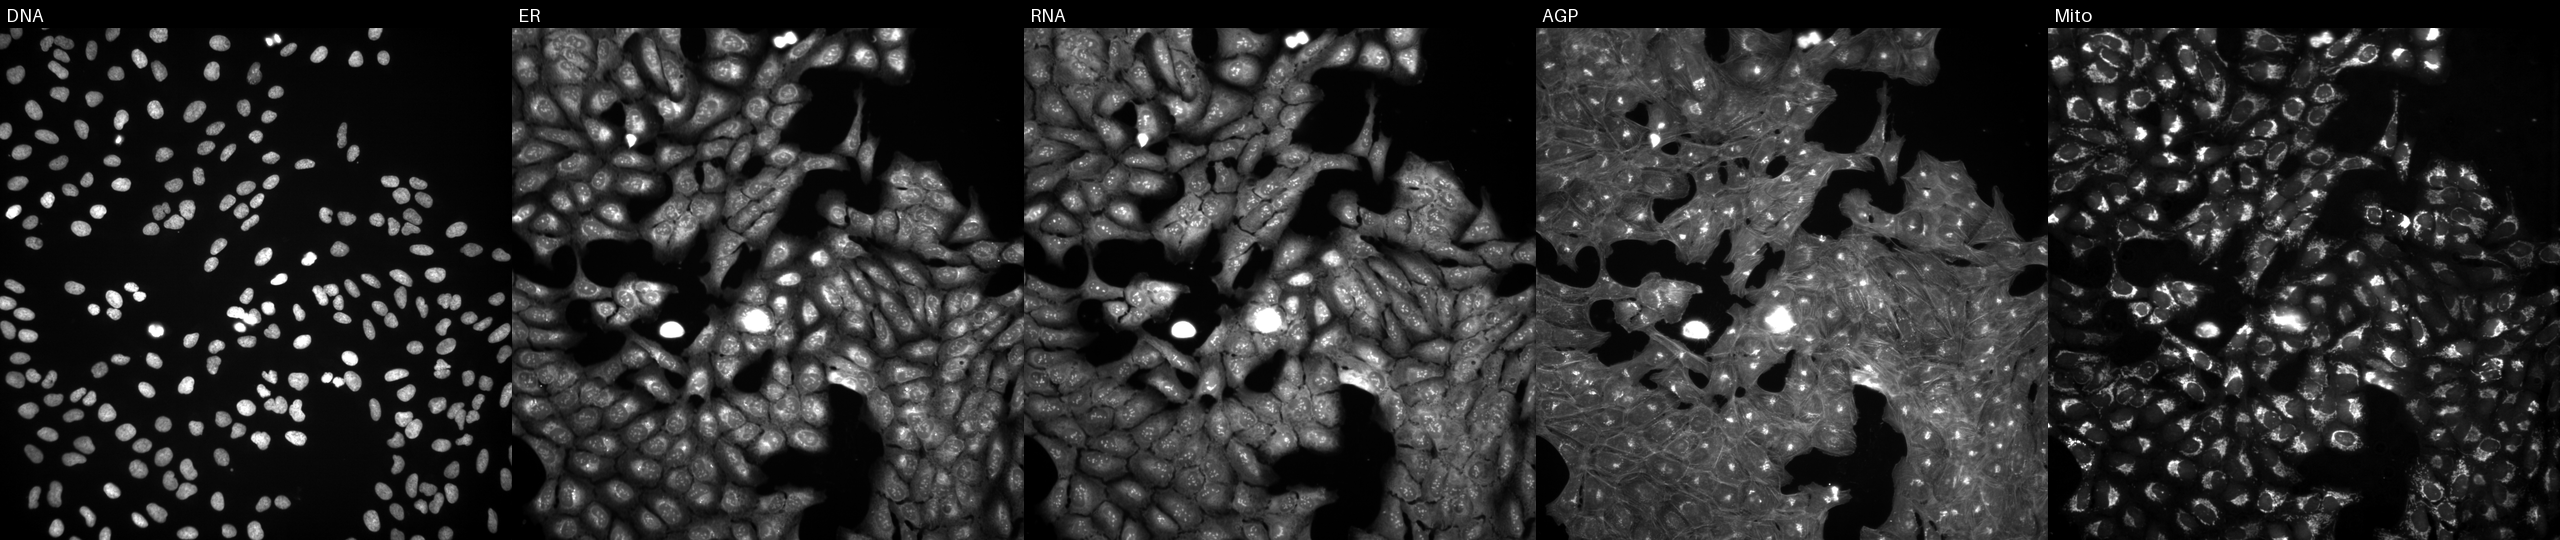
U2OS cells, Cell Painting assay, perturbed with a small-molecule compound (InChIKey VMOSFMWHSFHMCB-UHFFFAOYSA-N) (JUMP id JCP2022_094950). The five panels, left to right, show DNA (nuclei); ER (endoplasmic reticulum); RNA (nucleoli and cytoplasmic RNA); AGP (actin cytoskeleton, Golgi, and plasma membrane); Mito (mitochondria). Each panel is percentile-stretched 16-bit fluorescence.